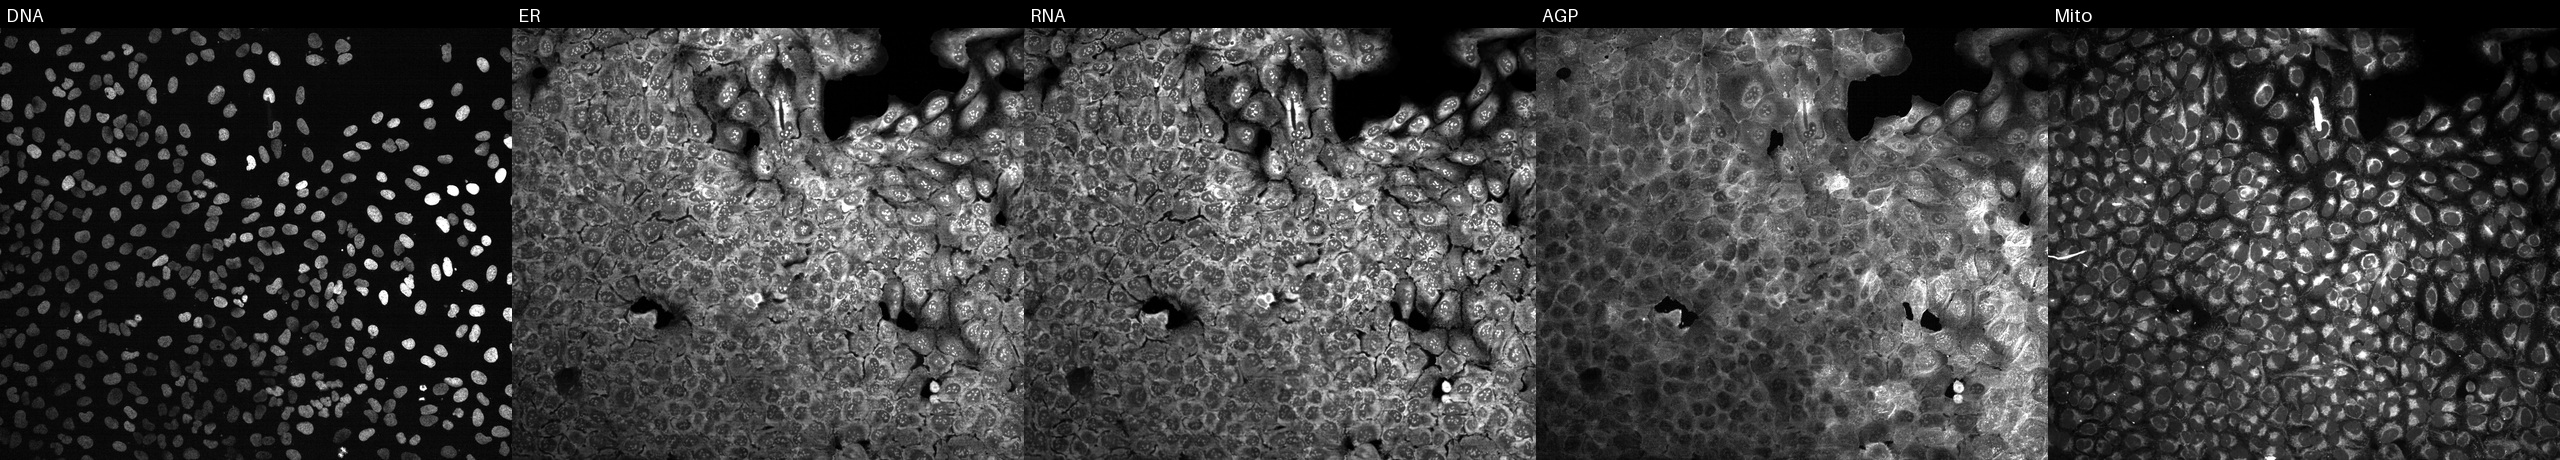
High-content fluorescence microscopy (Cell Painting). Cell line: U2OS. Perturbation: with ST13 knocked out by CRISPR (JUMP id JCP2022_806794). Panels show, left to right, DNA (nuclei); ER (endoplasmic reticulum); RNA (nucleoli and cytoplasmic RNA); AGP (actin cytoskeleton, Golgi, and plasma membrane); Mito (mitochondria). Source 13, plate CP-CC9-R2-01, well A04.